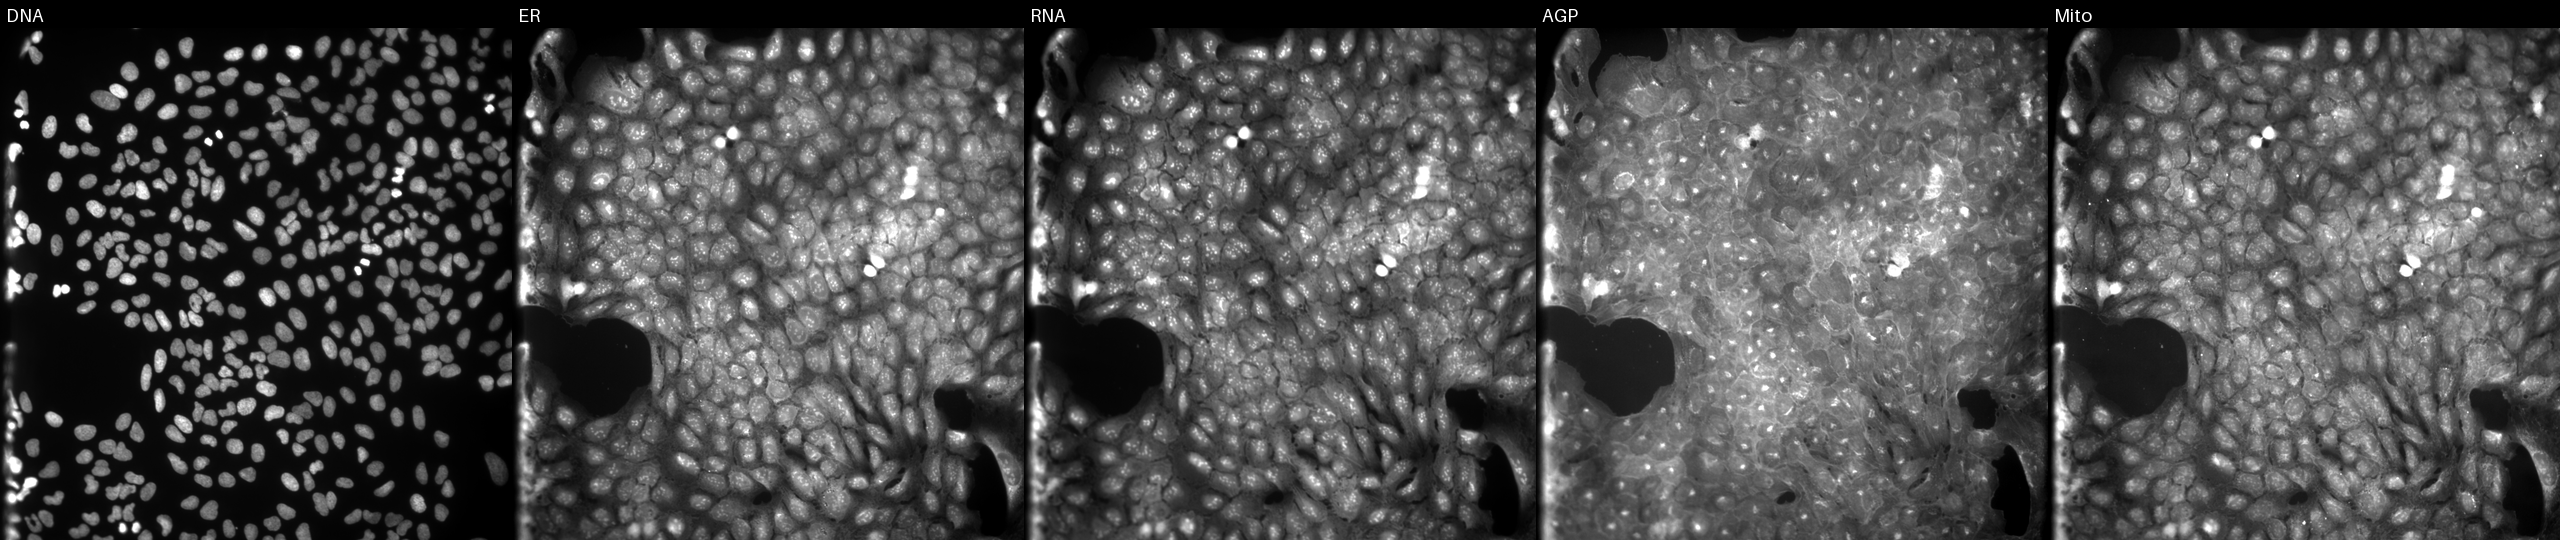
High-content fluorescence microscopy (Cell Painting). Cell line: U2OS. Perturbation: perturbed with a small-molecule compound (InChIKey MOSMCGFUJOWIOS-UHFFFAOYSA-N). The five panels, left to right, show DNA, ER, RNA, AGP, and Mito.